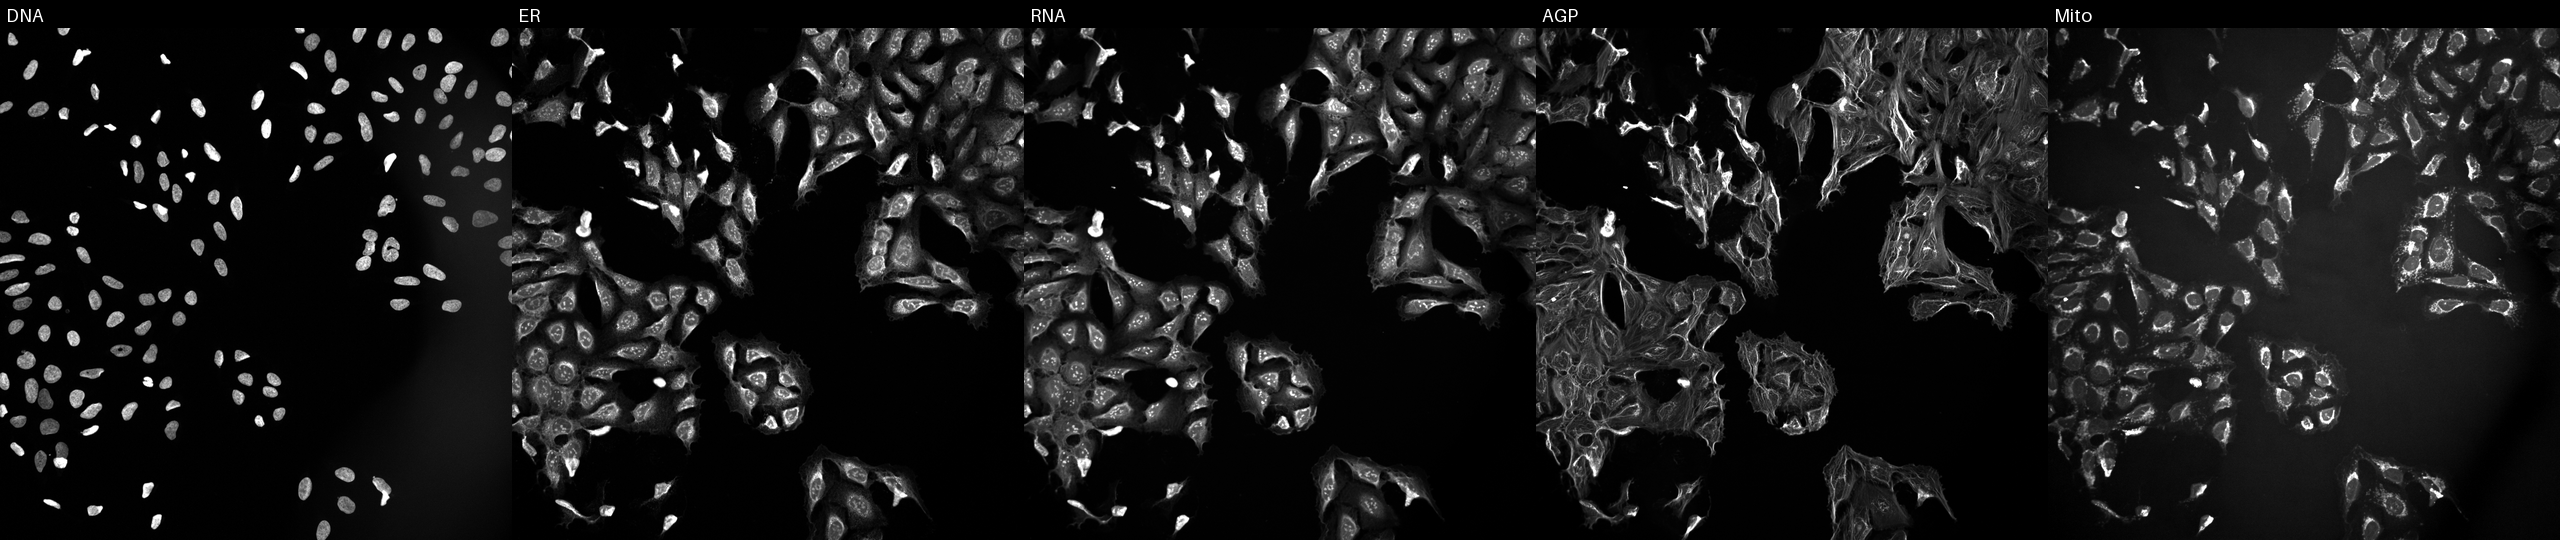
The five panels, left to right, show Hoechst 33342, concanavalin A, SYTO 14, phalloidin and WGA, MitoTracker. U2OS osteosarcoma cells treated with DMSO vehicle only (negative control). Cell Painting assay, JUMP-CP dataset. Source 10, plate Dest210727-153003, well L03.